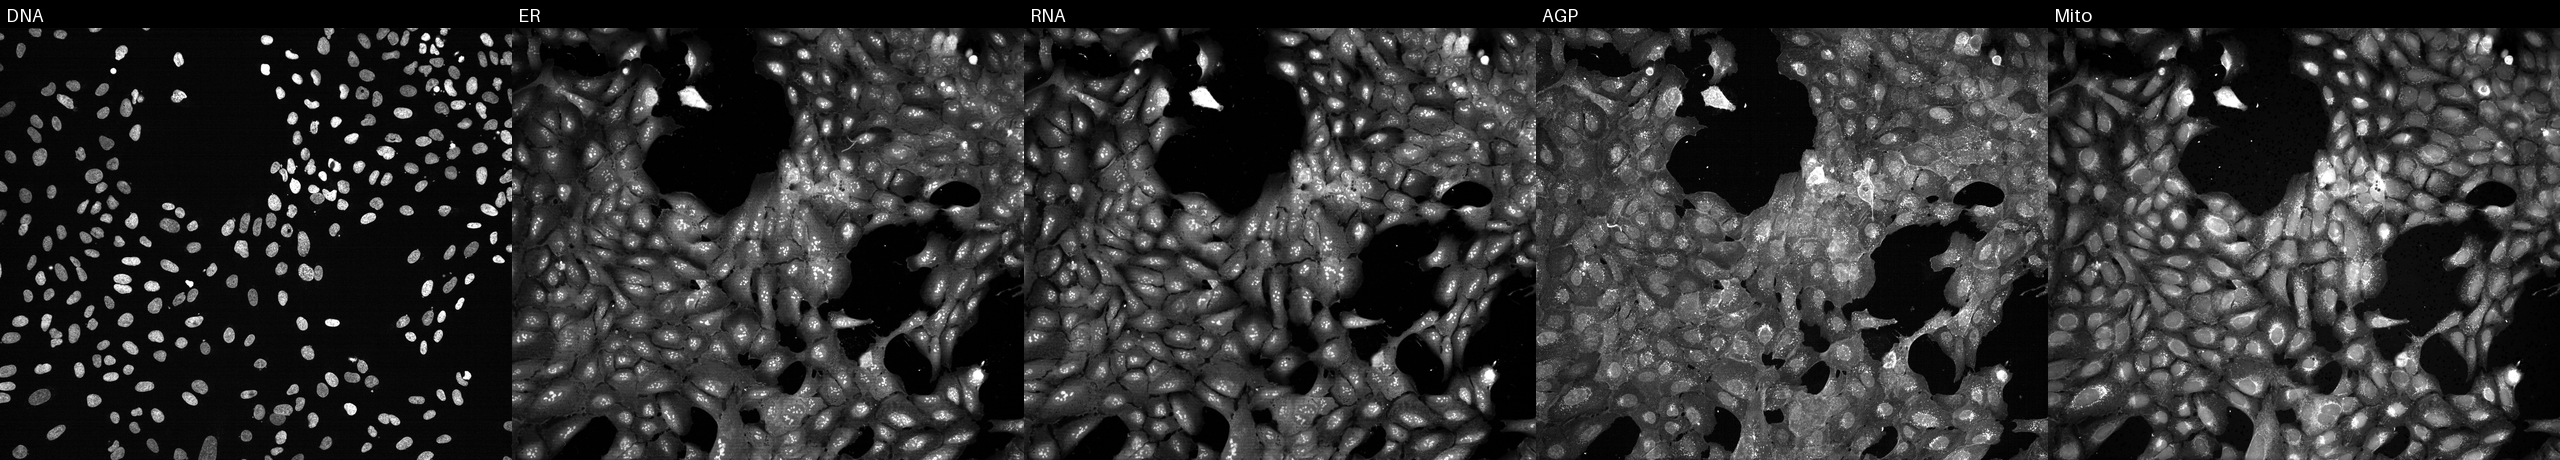
U2OS cells, Cell Painting assay, CRISPR-edited to disrupt NUDT13 (JUMP id JCP2022_804743). From left to right: Hoechst 33342, concanavalin A, SYTO 14, phalloidin and WGA, MitoTracker. Each panel is percentile-stretched 16-bit fluorescence.